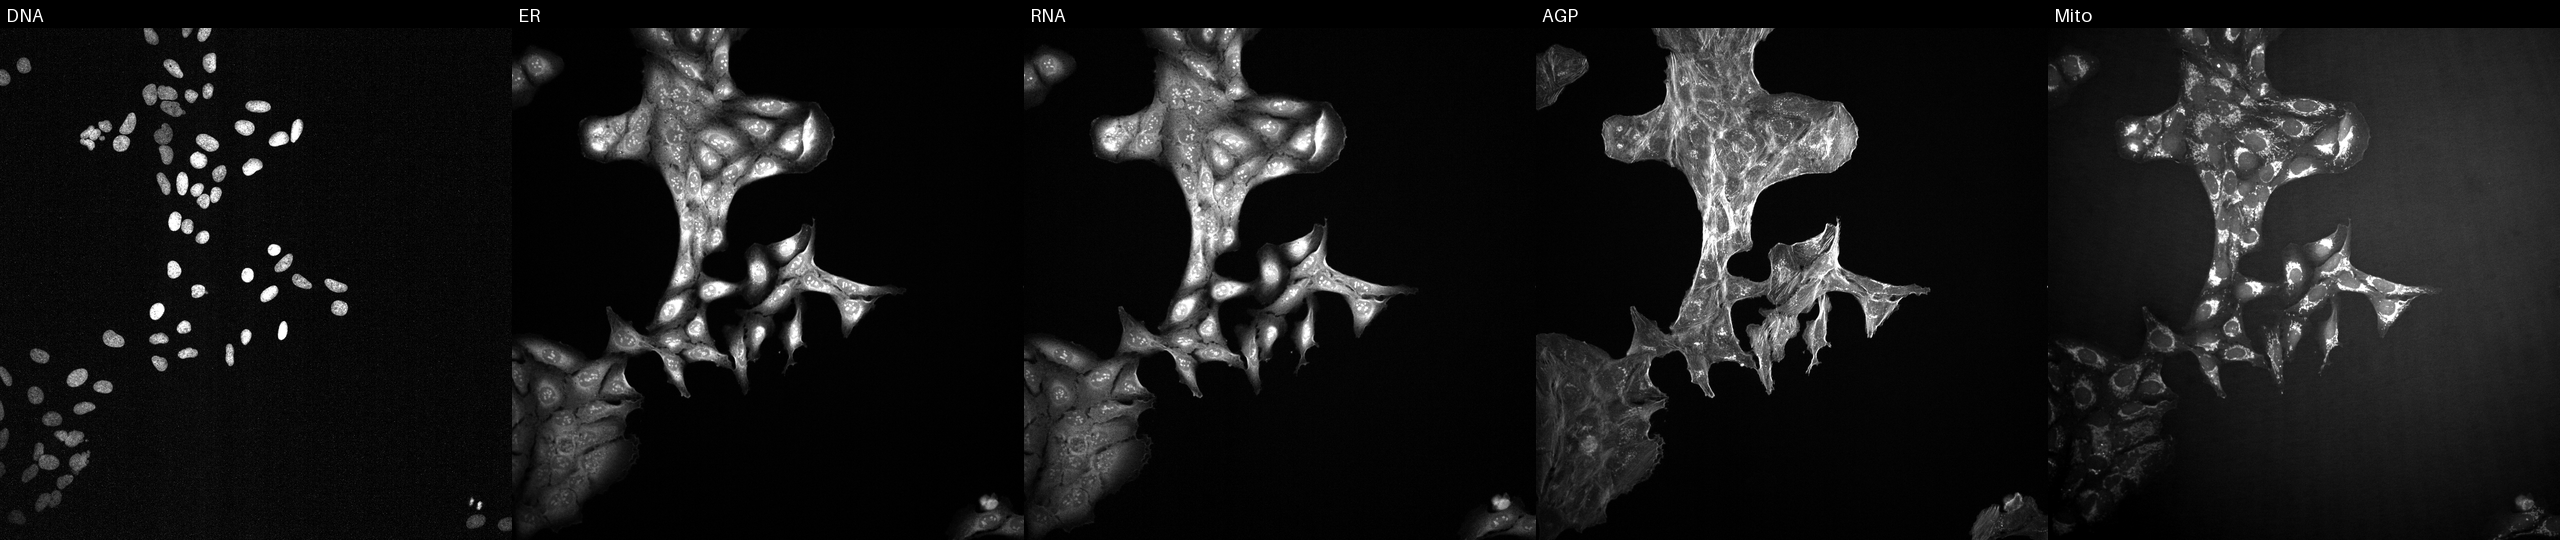
Five-channel Cell Painting image of U2OS cells treated with a small-molecule compound (InChIKey ZIUDADZJCKGWKR-UHFFFAOYSA-N). The five panels, left to right, show DNA (nuclei); ER (endoplasmic reticulum); RNA (nucleoli and cytoplasmic RNA); AGP (actin cytoskeleton, Golgi, and plasma membrane); Mito (mitochondria).